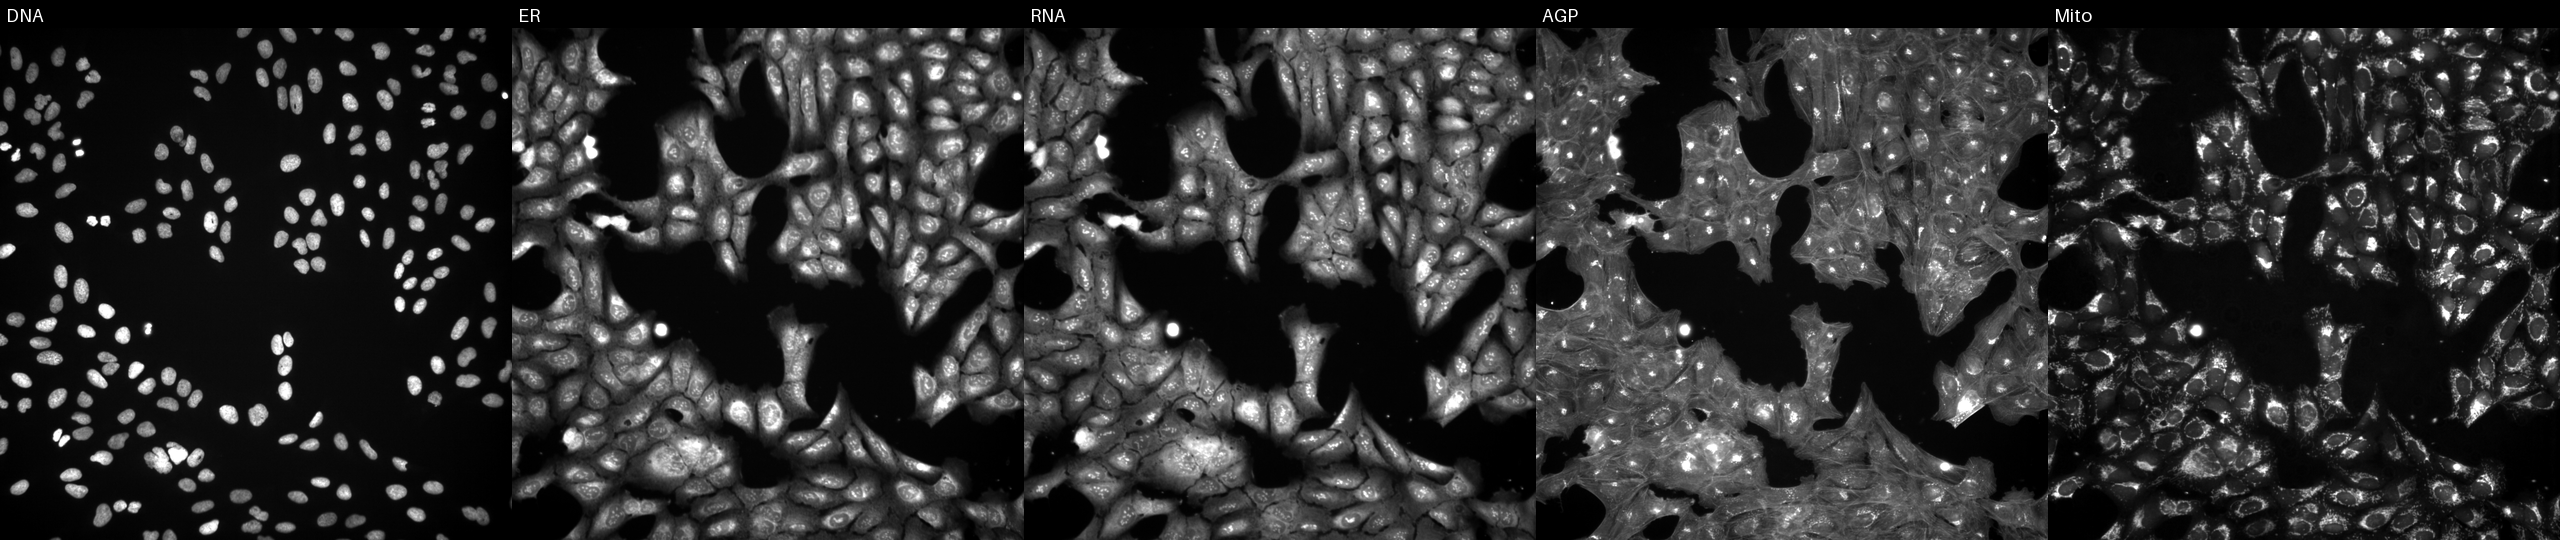
JUMP Cell Painting — COMPOUND plate. U2OS cells perturbed with a small-molecule compound (InChIKey KNVXOURJVLCSHD-UHFFFAOYSA-N) [SMILES: C=CCOC(=O)C1C(C)=NC2(O)c3ccccc3C(=O)C12O] (JUMP id JCP2022_045844). Panels show, left to right, DNA, ER, RNA, AGP, and Mito.